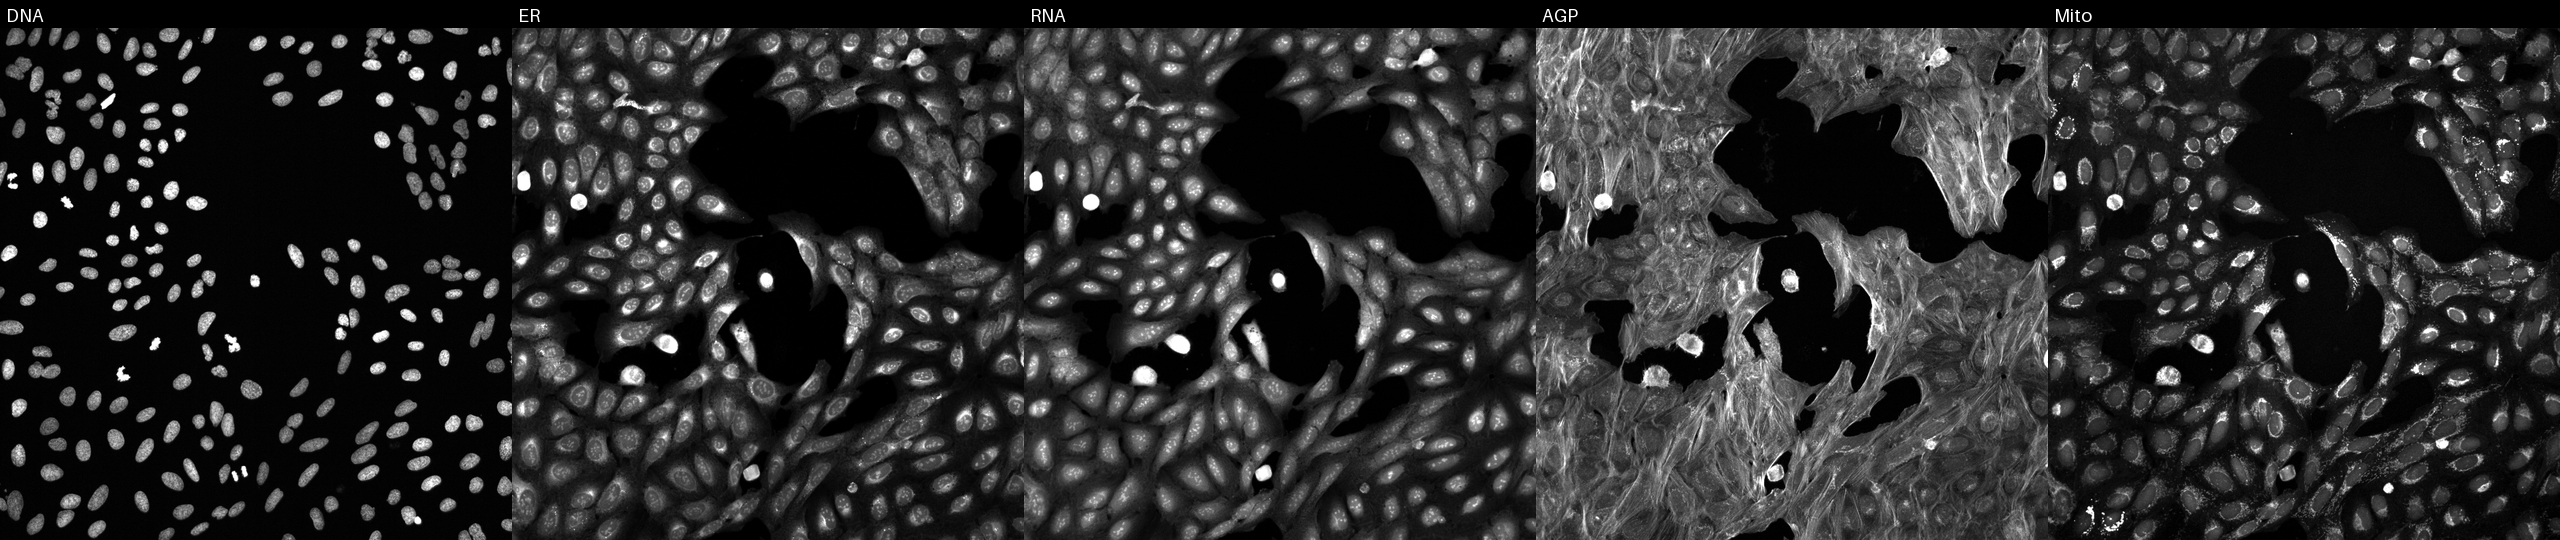
High-content fluorescence microscopy (Cell Painting). Cell line: U2OS. Perturbation: exposed to a small-molecule compound. The five panels, left to right, show DNA (nuclei); ER (endoplasmic reticulum); RNA (nucleoli and cytoplasmic RNA); AGP (actin cytoskeleton, Golgi, and plasma membrane); Mito (mitochondria).